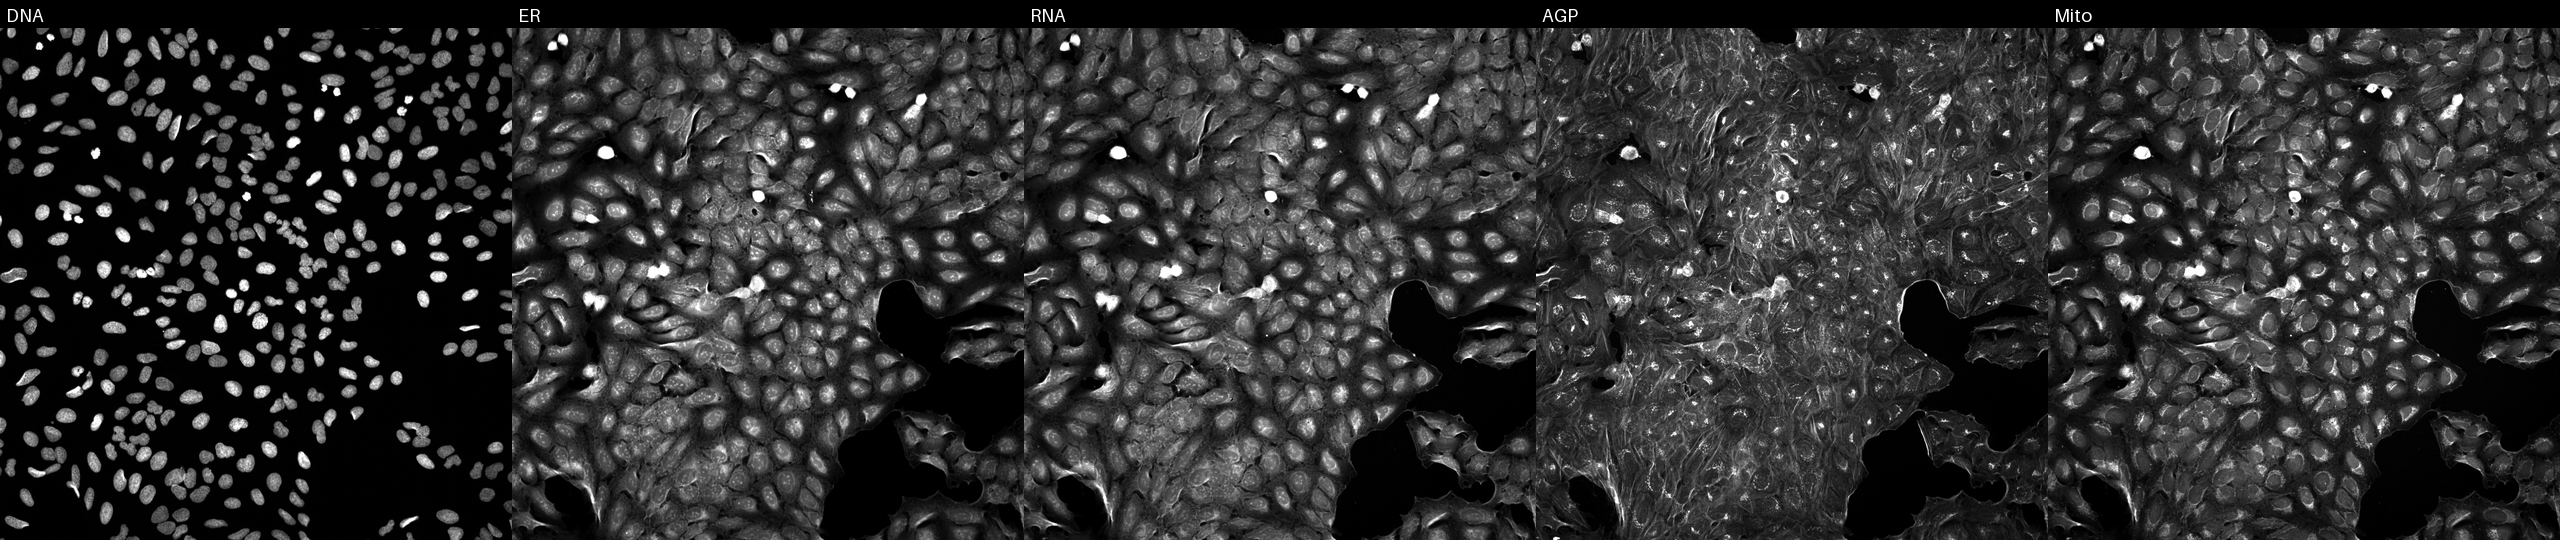
This image strip shows the five Cell Painting channels for a single field of U2OS cells treated with a small-molecule compound (InChIKey DBJVIXWVHFQGPS-UHFFFAOYSA-N) (JUMP id JCP2022_014834). Channels (left→right): DNA, ER, RNA, AGP, and Mito.